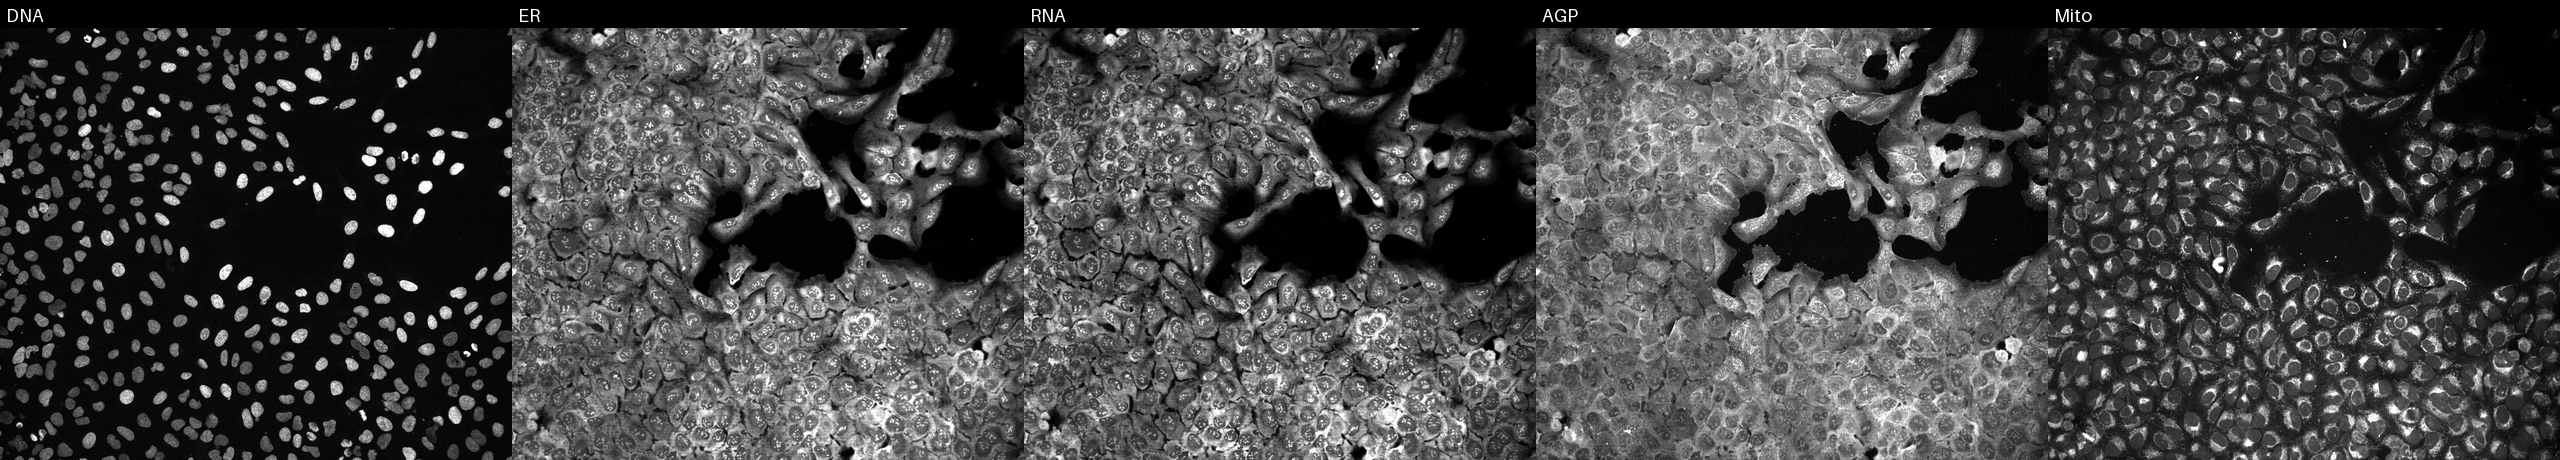
Five-channel Cell Painting image of U2OS cells CRISPR-edited to disrupt ABCA13. From left to right: DNA (nuclei); ER (endoplasmic reticulum); RNA (nucleoli and cytoplasmic RNA); AGP (actin cytoskeleton, Golgi, and plasma membrane); Mito (mitochondria).